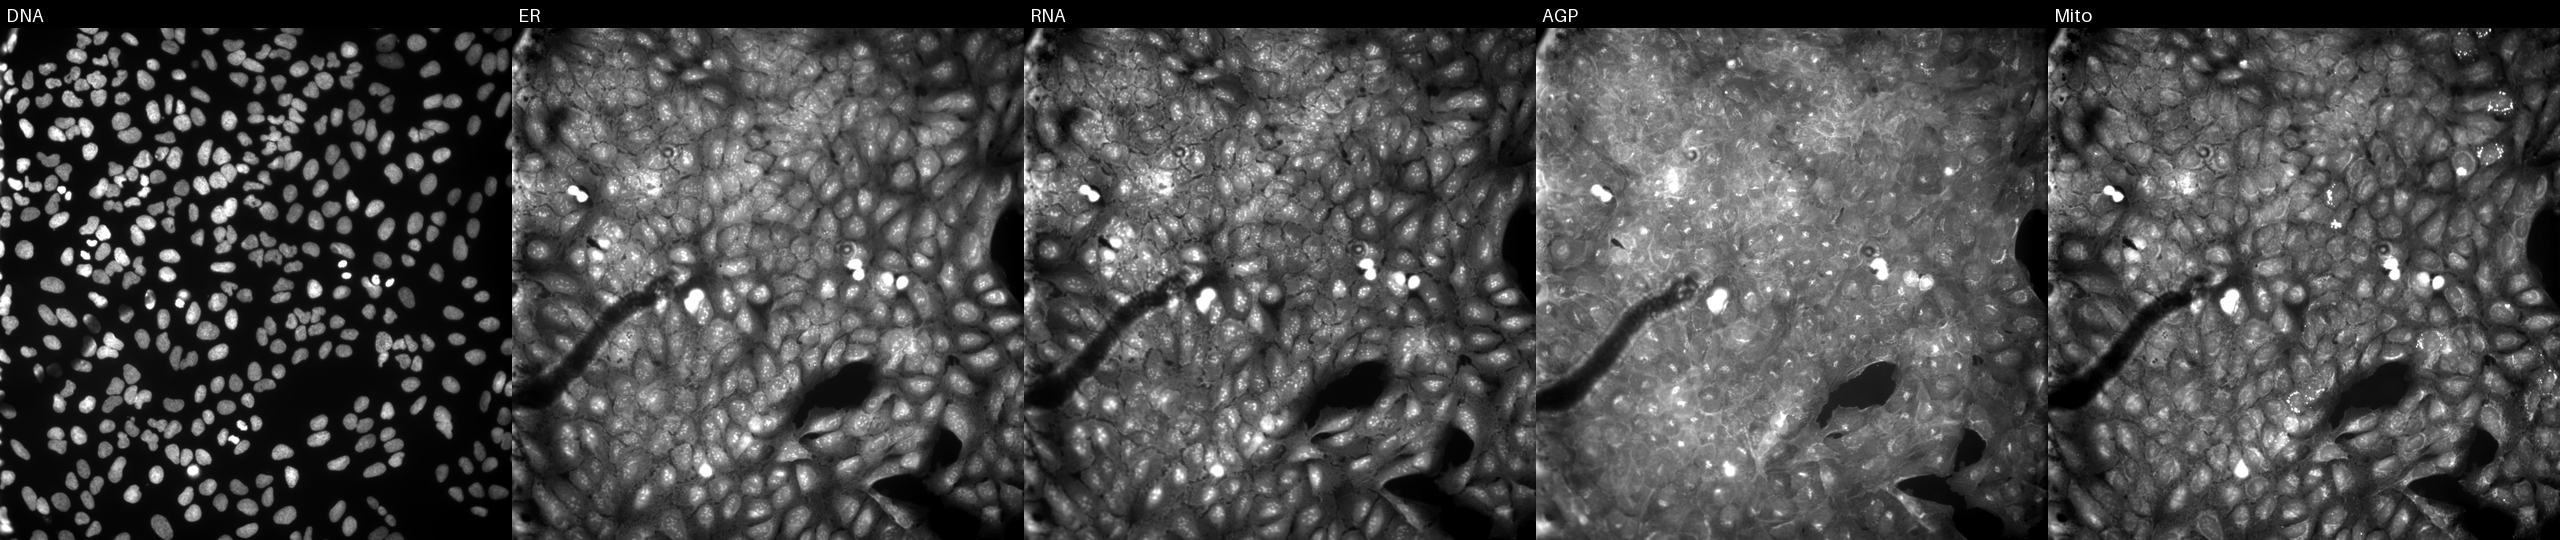
U2OS cells, Cell Painting assay, treated with a small-molecule compound (InChIKey XIFOMDGKXWMWAT-UHFFFAOYSA-N). Panels show, left to right, Hoechst 33342, concanavalin A, SYTO 14, phalloidin and WGA, MitoTracker. Each panel is percentile-stretched 16-bit fluorescence.